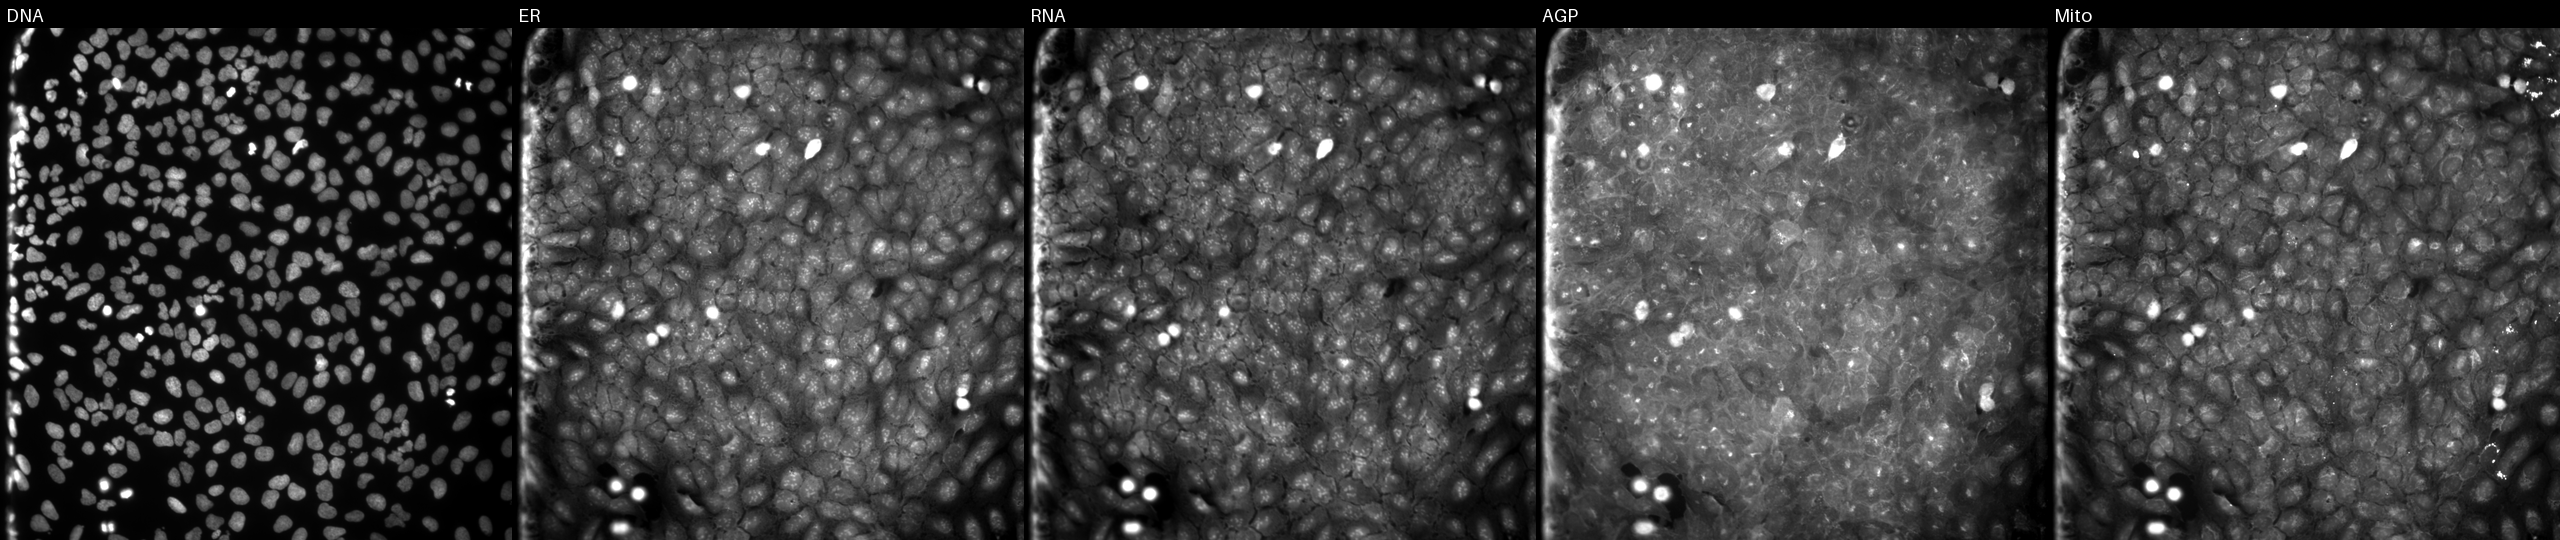
JUMP Cell Painting — COMPOUND plate. U2OS cells exposed to a small-molecule compound (JUMP id JCP2022_054797). Channels (left→right): DNA (nuclei); ER (endoplasmic reticulum); RNA (nucleoli and cytoplasmic RNA); AGP (actin cytoskeleton, Golgi, and plasma membrane); Mito (mitochondria). Source 9, plate GR00003382, well T09.